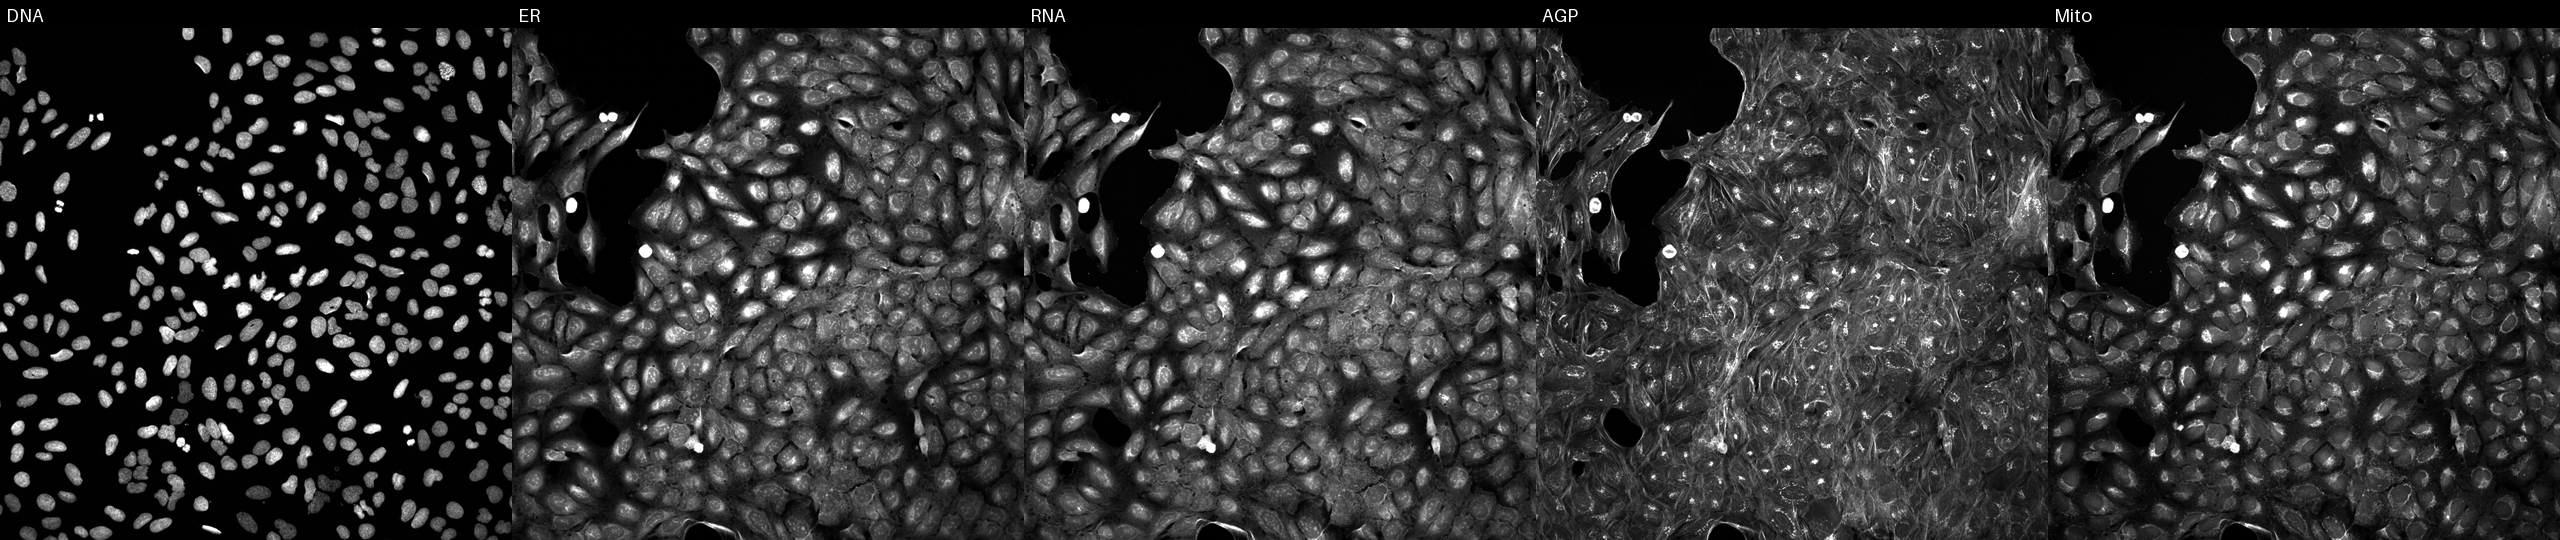
High-content fluorescence microscopy (Cell Painting). Cell line: U2OS. Perturbation: perturbed with a small-molecule compound (InChIKey MWAQKDQTSFAXRN-UHFFFAOYSA-N) [SMILES: c1ccc(Cc2noc(CN3CCn4ccnc4C3)n2)cc1]. The five panels, left to right, show Hoechst 33342, concanavalin A, SYTO 14, phalloidin and WGA, MitoTracker.